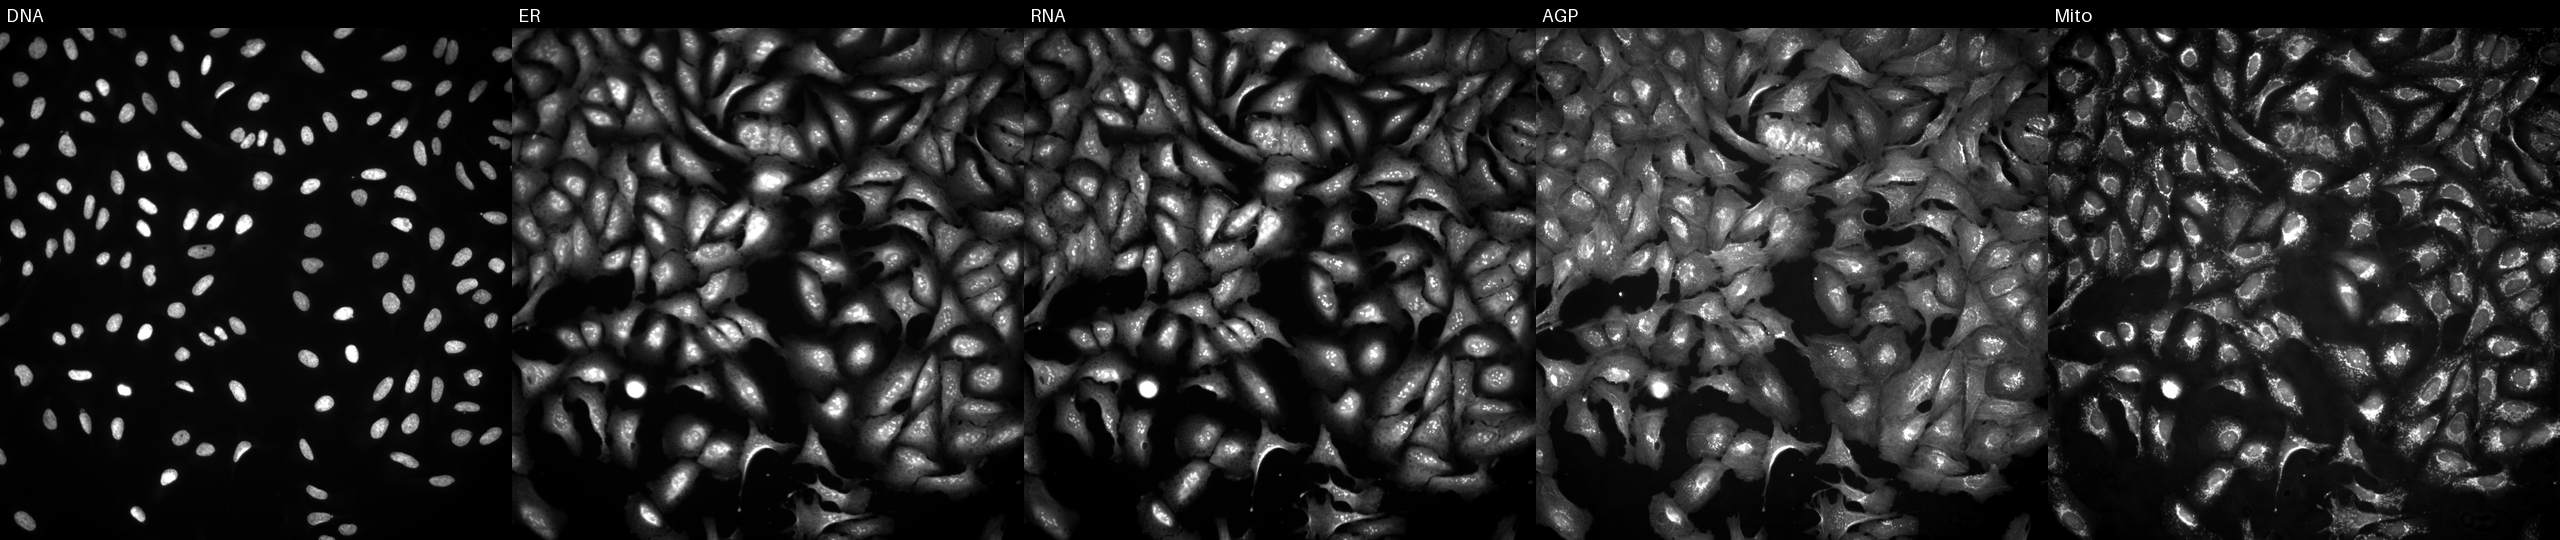
High-content fluorescence microscopy (Cell Painting). Cell line: U2OS. Perturbation: with TNFSF13 overexpressed (ORF). Channels (left→right): DNA (nuclei); ER (endoplasmic reticulum); RNA (nucleoli and cytoplasmic RNA); AGP (actin cytoskeleton, Golgi, and plasma membrane); Mito (mitochondria).